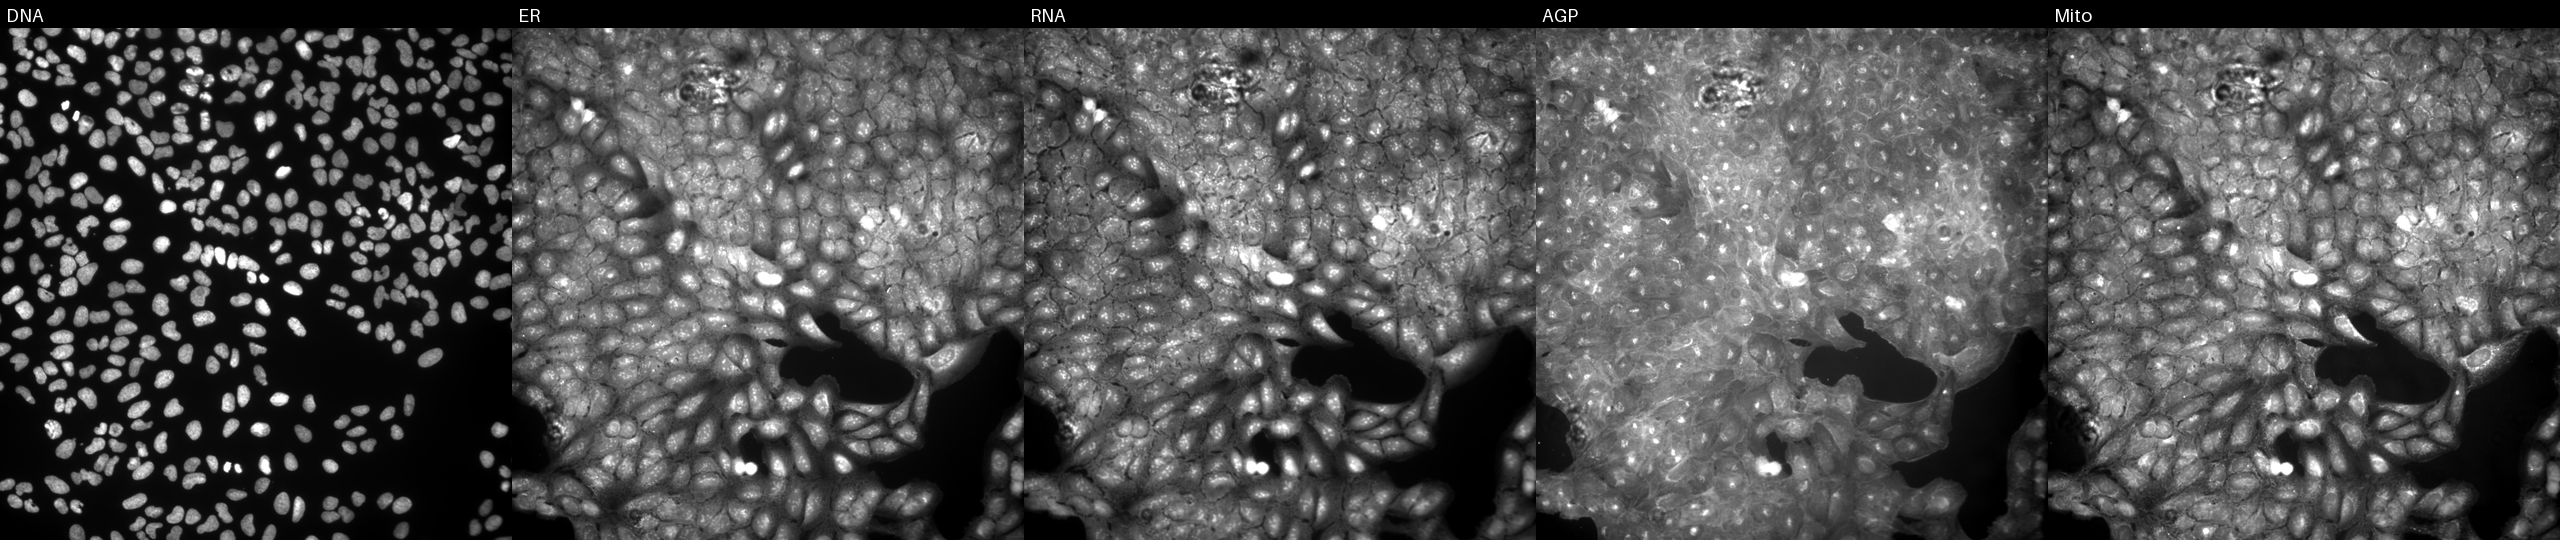
This image strip shows the five Cell Painting channels for a single field of U2OS cells treated with a small-molecule compound (JUMP id JCP2022_112225). The five panels, left to right, show DNA, ER, RNA, AGP, and Mito.